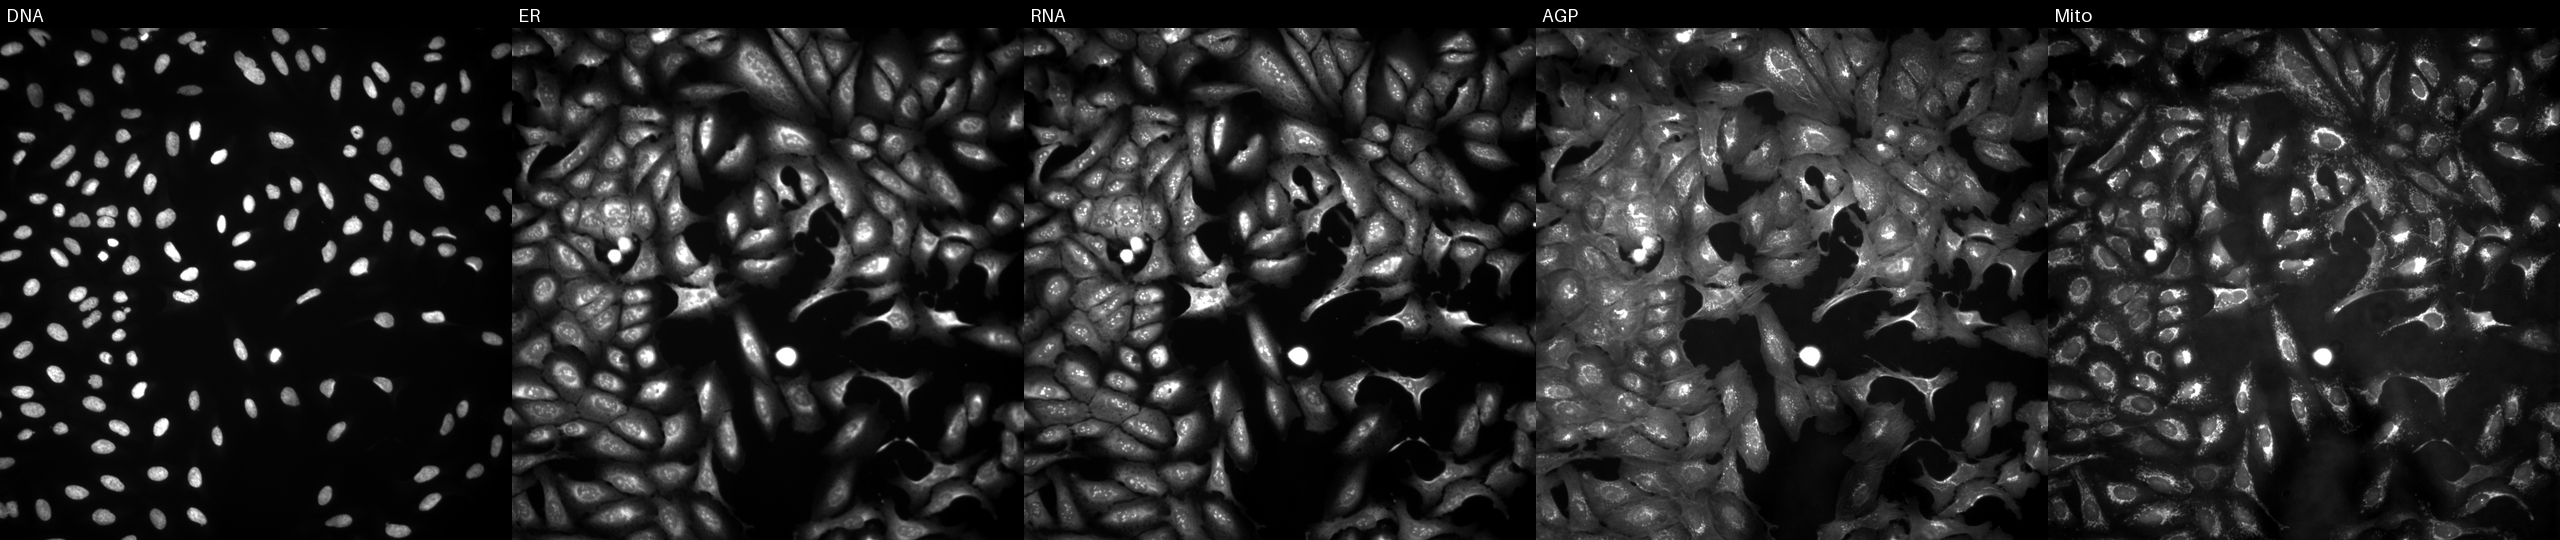
This image strip shows the five Cell Painting channels for a single field of U2OS cells overexpressing ACOX3 via ORF transduction. From left to right: DNA, ER, RNA, AGP, and Mito. Source 4, plate BR00121543, well M19.